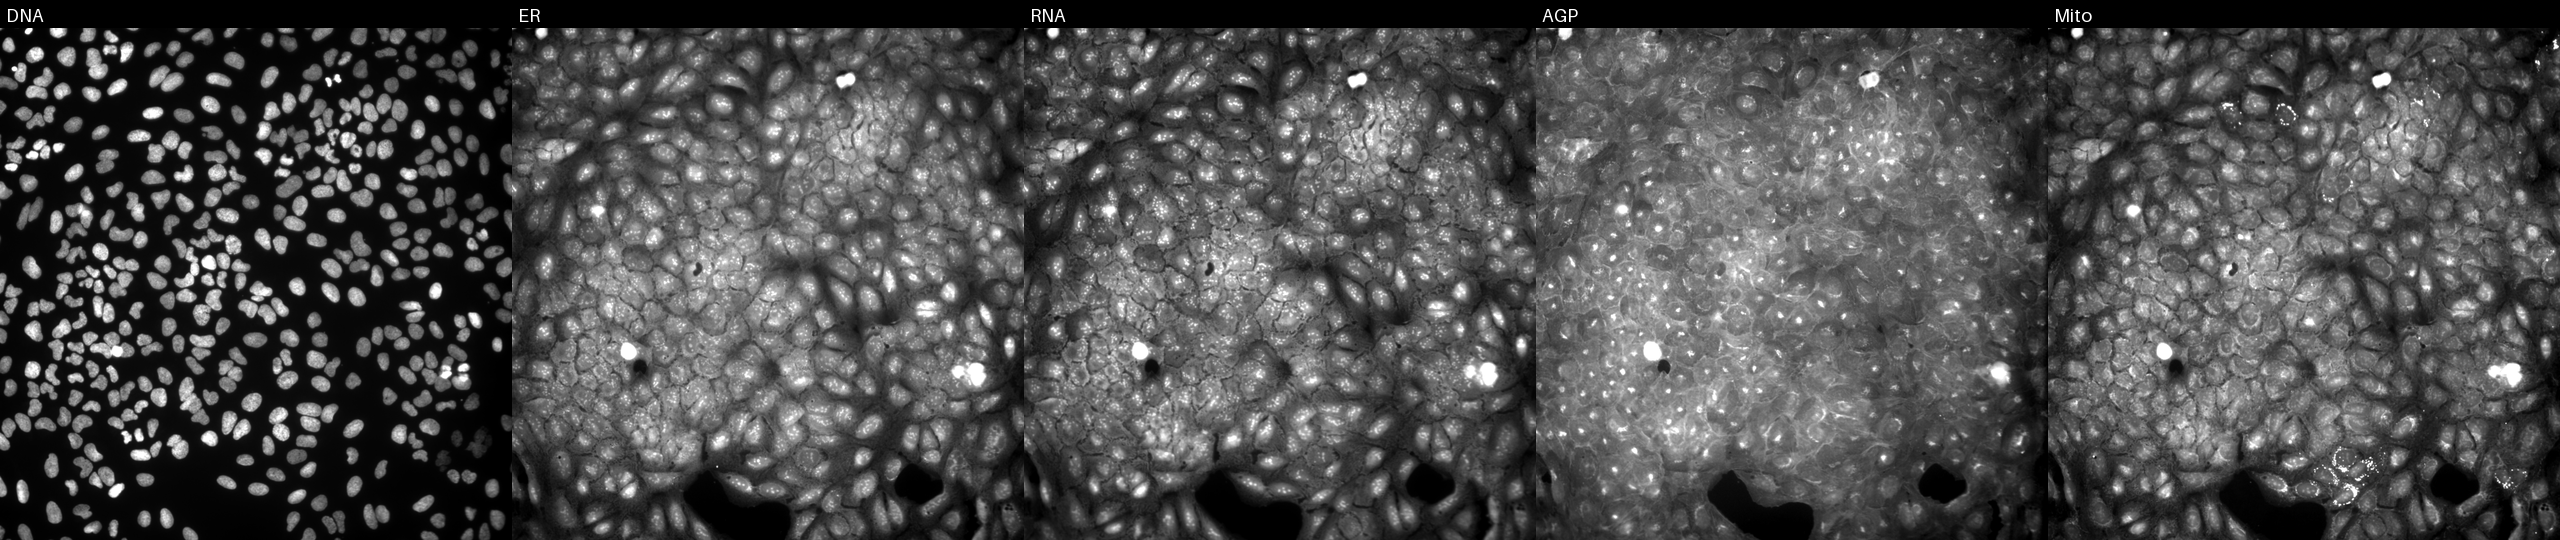
This image strip shows the five Cell Painting channels for a single field of U2OS cells treated with a small-molecule compound (InChIKey JQYIXGWWNDPQCL-UHFFFAOYSA-N) (JUMP id JCP2022_041564). The five panels, left to right, show Hoechst 33342, concanavalin A, SYTO 14, phalloidin and WGA, MitoTracker.